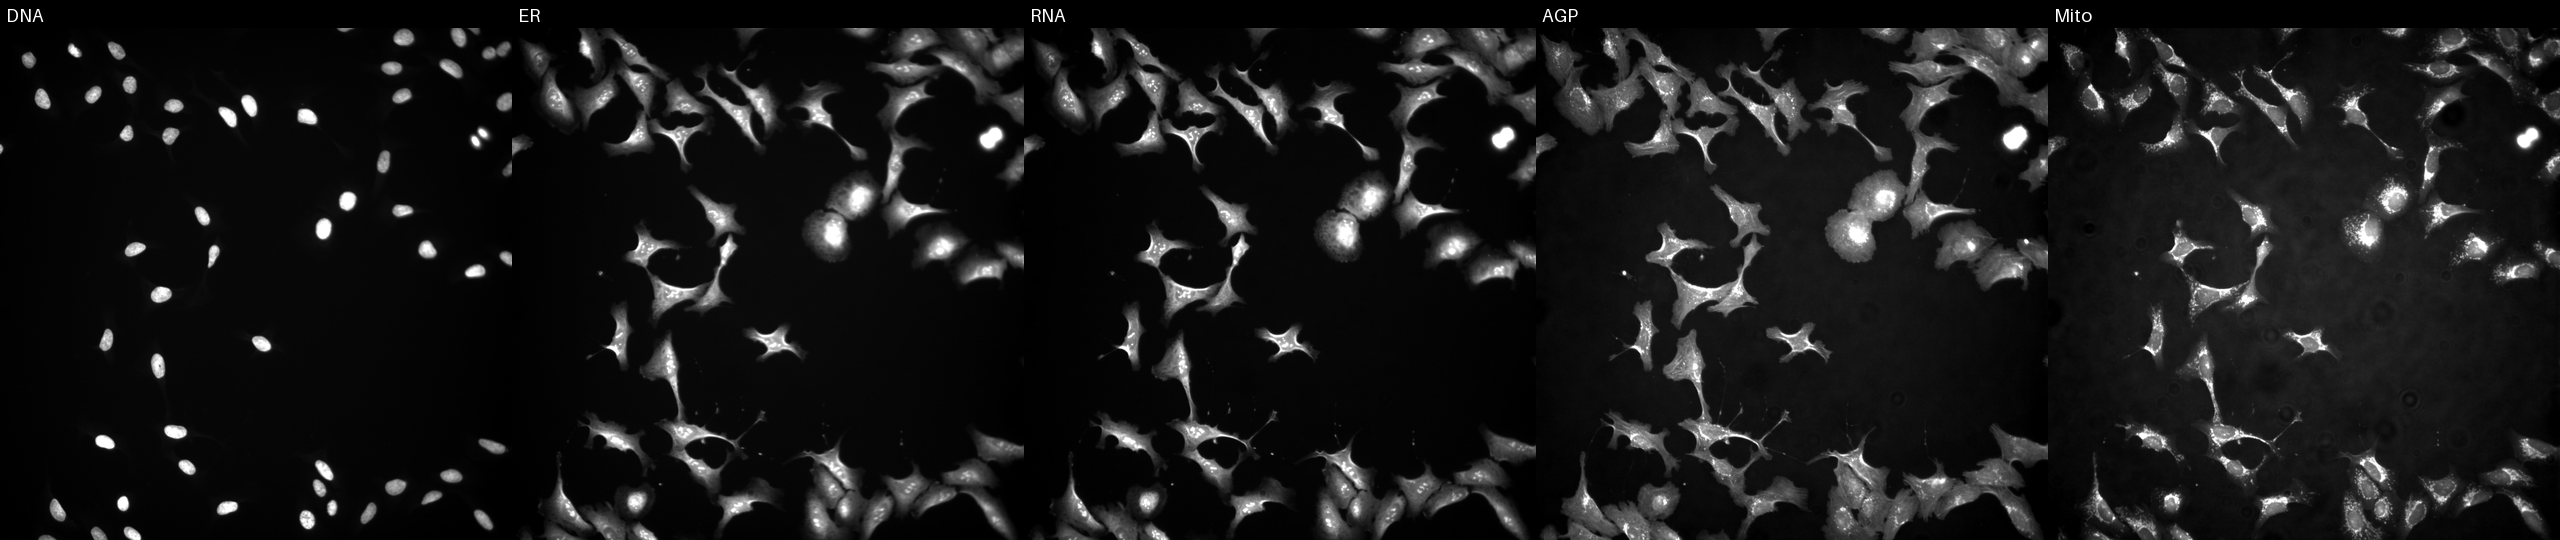
This image strip shows the five Cell Painting channels for a single field of U2OS cells transduced with an ORF construct for ZNF778. From left to right: DNA (nuclei); ER (endoplasmic reticulum); RNA (nucleoli and cytoplasmic RNA); AGP (actin cytoskeleton, Golgi, and plasma membrane); Mito (mitochondria). Source 4, plate BR00117035, well J23.